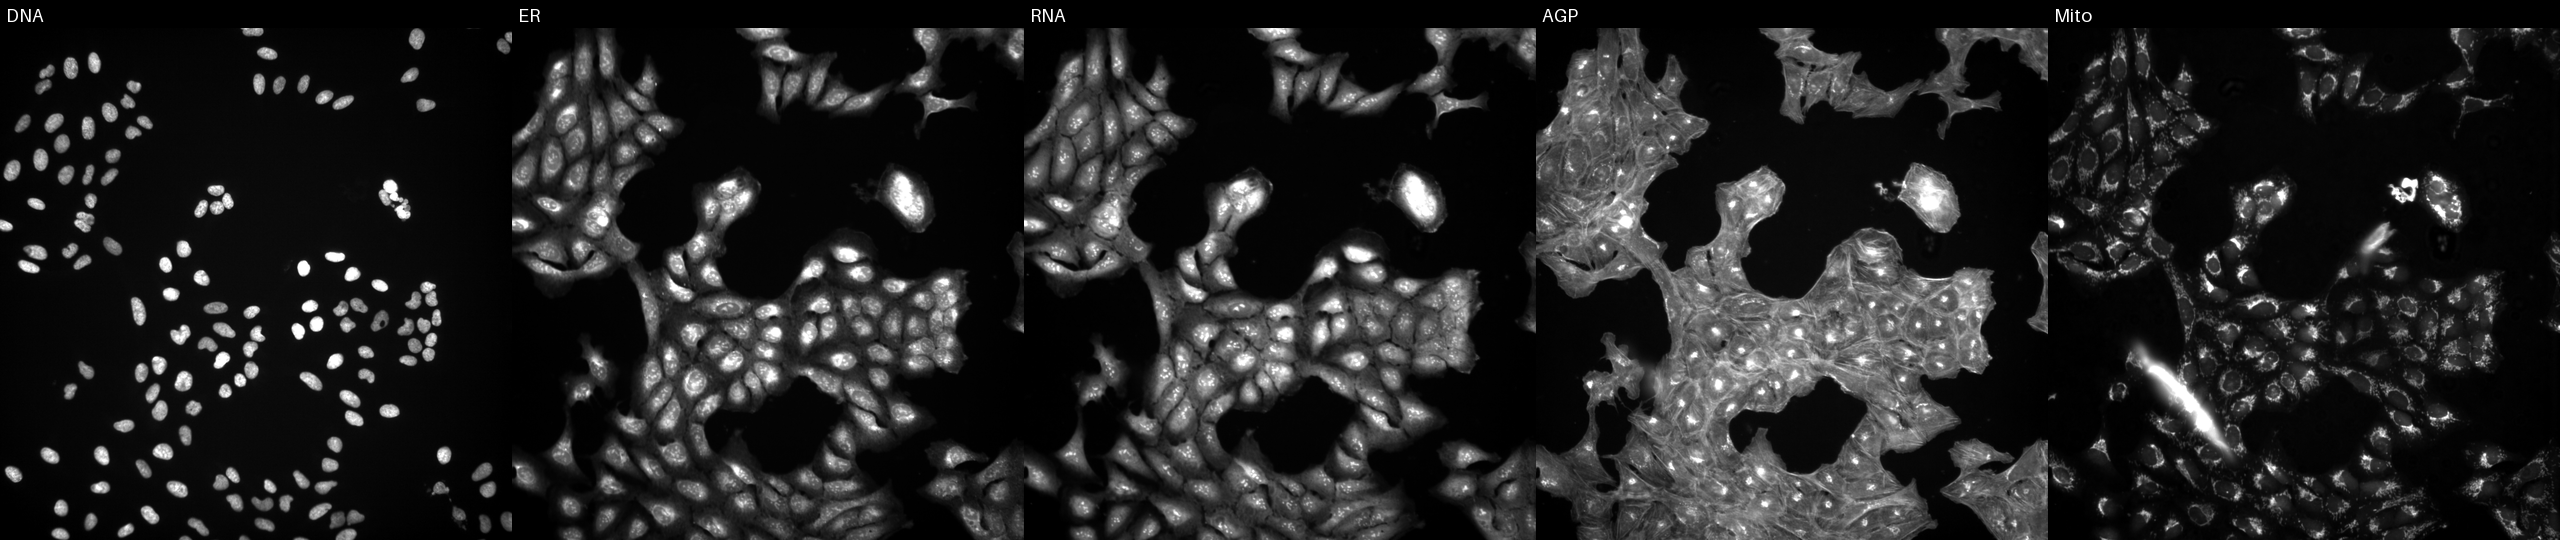
Panels show, left to right, Hoechst 33342, concanavalin A, SYTO 14, phalloidin and WGA, MitoTracker. U2OS osteosarcoma cells perturbed with a small-molecule compound (InChIKey ALBKMJDFBZVHAK-UHFFFAOYSA-N) (JUMP id JCP2022_002118). Cell Painting assay, JUMP-CP dataset.